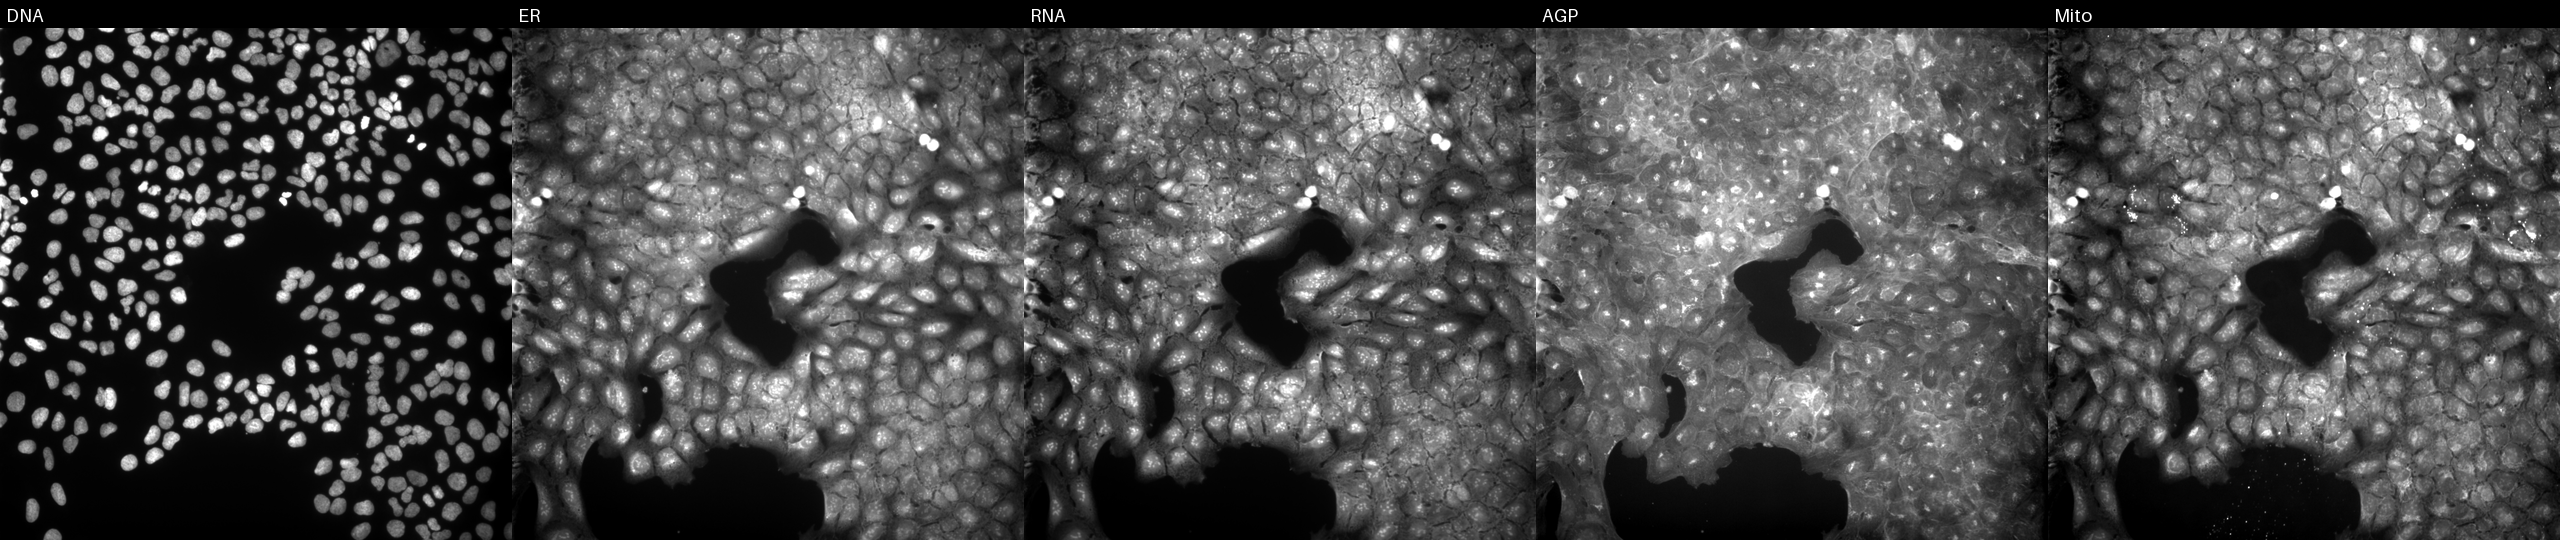
Channels (left→right): DNA, ER, RNA, AGP, and Mito. U2OS osteosarcoma cells treated with a small-molecule compound (InChIKey NLMIKGRRXHDHIP-UHFFFAOYSA-N) [SMILES: Cc1ccccc1C(=O)NNC(=O)c1ccc(Br)cc1]. Cell Painting assay, JUMP-CP dataset. Source 9, plate GR00003381, well I21.